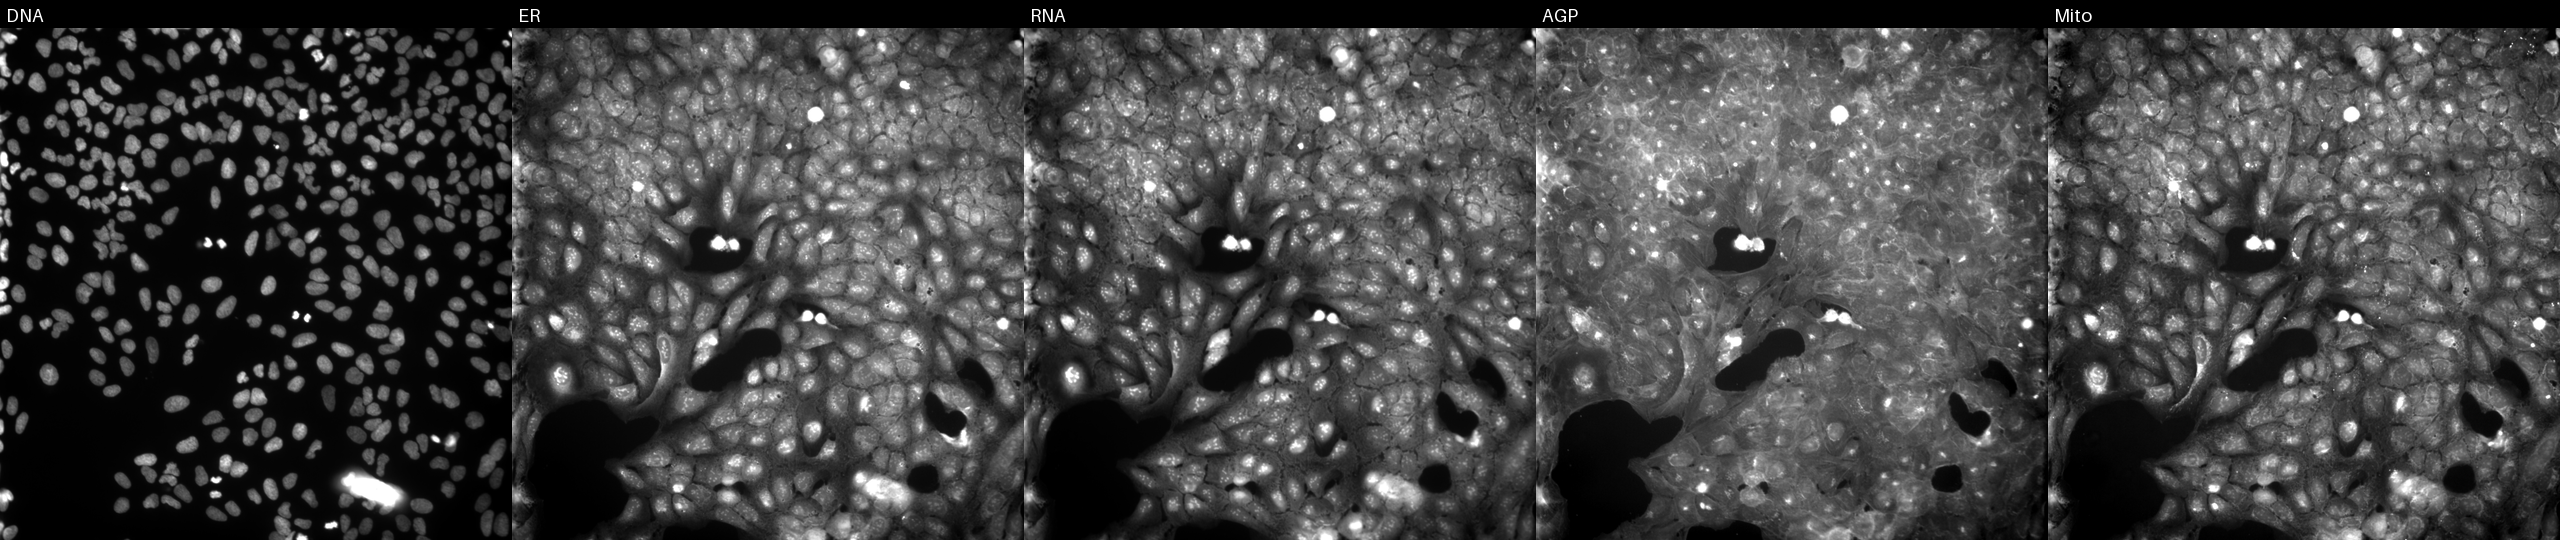
Five-channel Cell Painting image of U2OS cells treated with aloxistatin (positive-control compound). Panels show, left to right, DNA (nuclei); ER (endoplasmic reticulum); RNA (nucleoli and cytoplasmic RNA); AGP (actin cytoskeleton, Golgi, and plasma membrane); Mito (mitochondria).